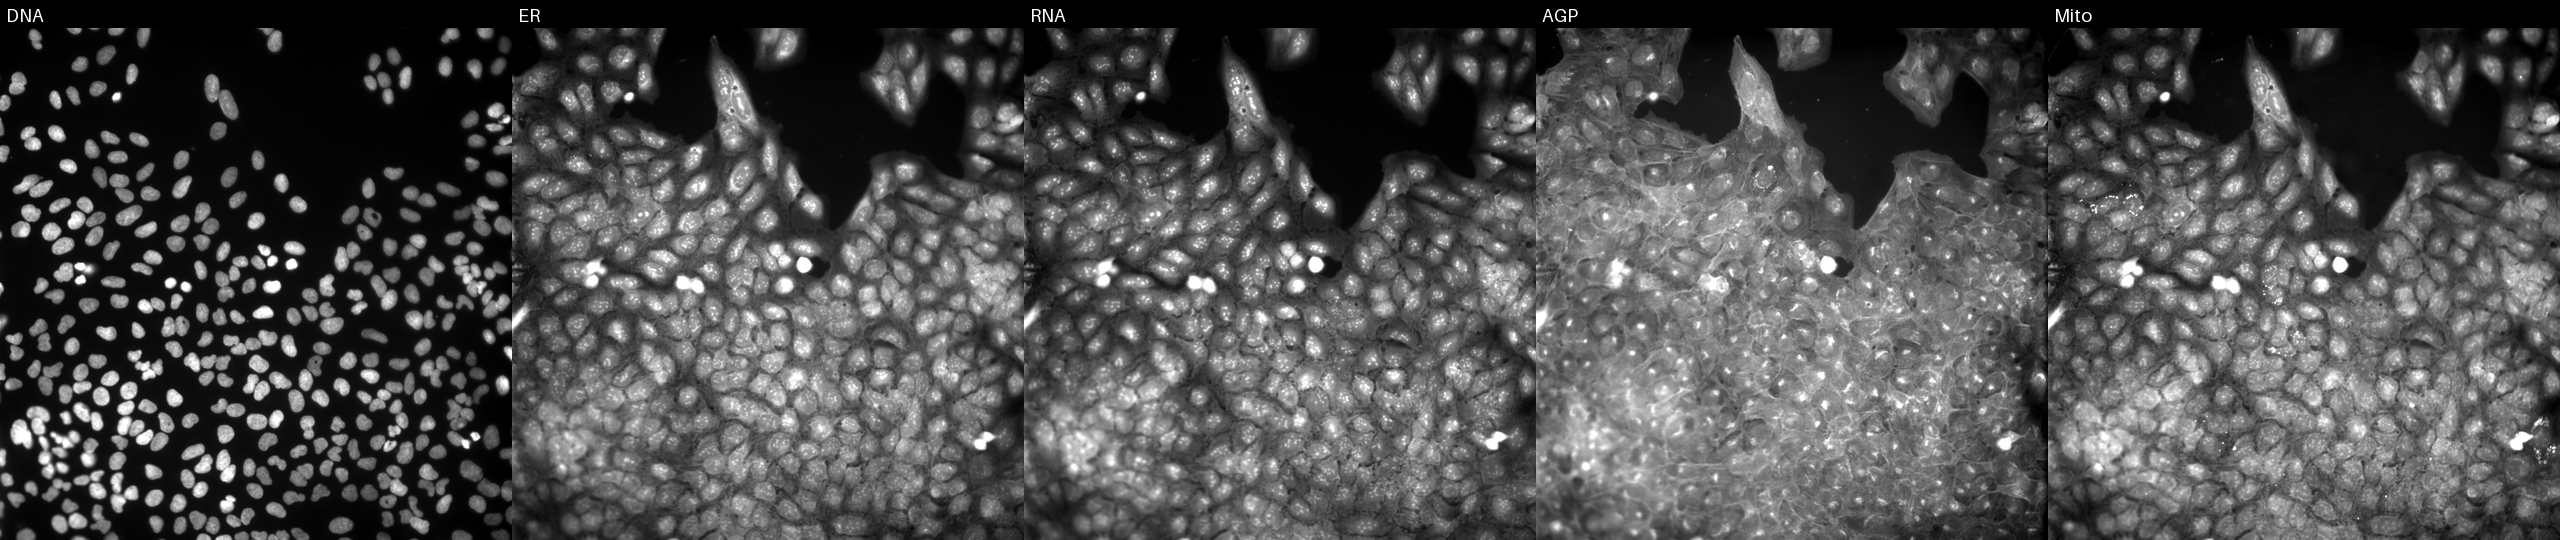
JUMP Cell Painting — COMPOUND plate. U2OS cells perturbed with a small-molecule compound (InChIKey RWUMQCFIEYTEHZ-UHFFFAOYSA-N) (JUMP id JCP2022_081237). The five panels, left to right, show DNA, ER, RNA, AGP, and Mito.